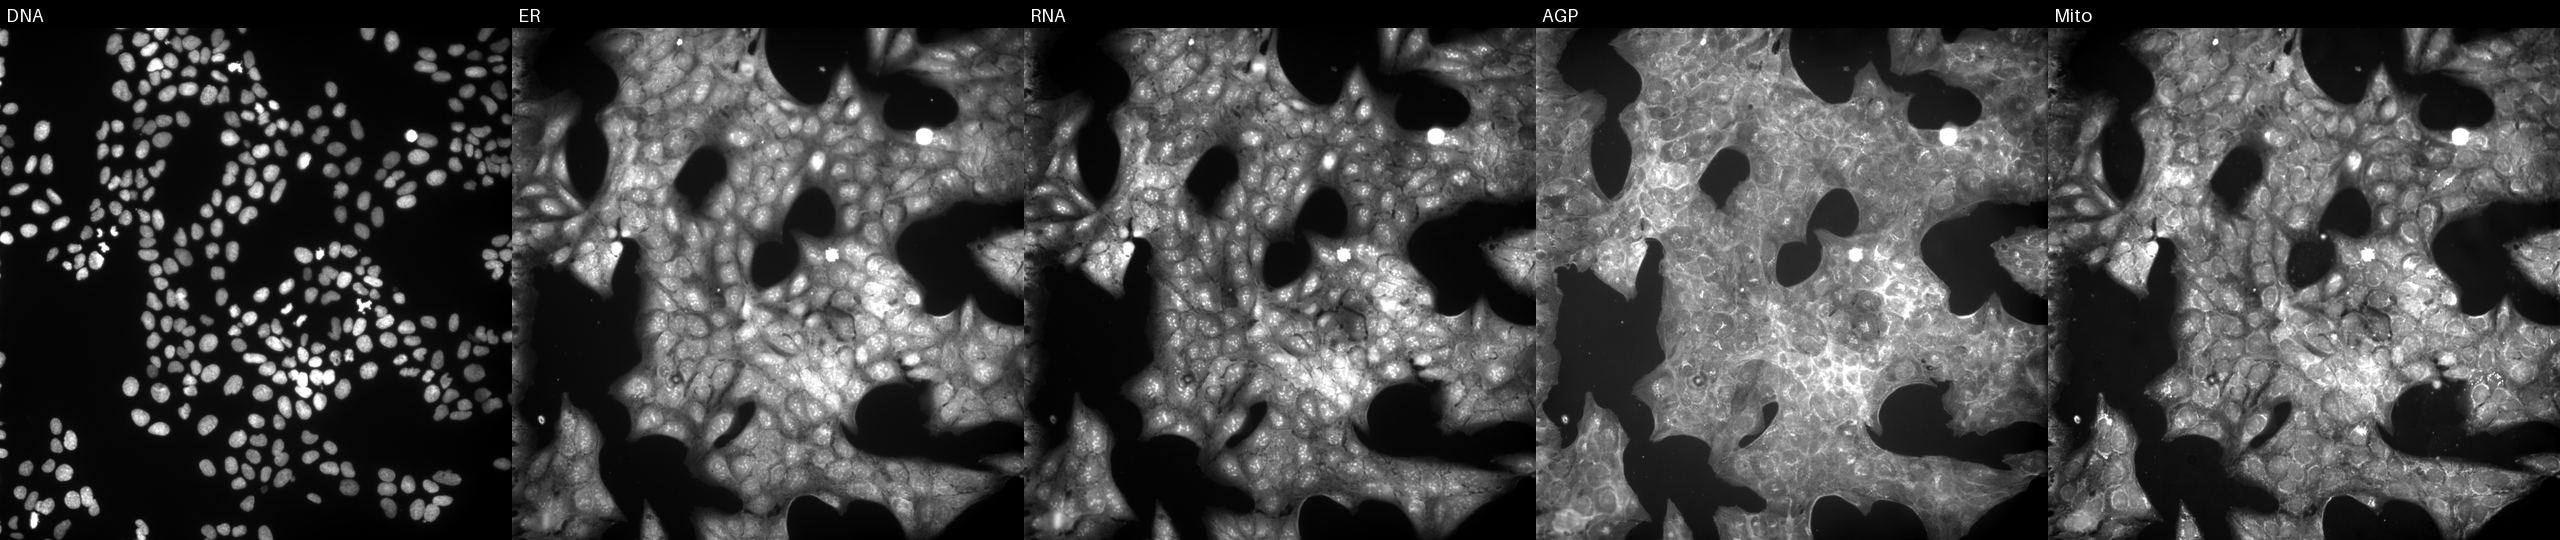
Five-channel Cell Painting image of U2OS cells exposed to a small-molecule compound (InChIKey IBCXZJCWDGCXQT-UHFFFAOYSA-N) (JUMP id JCP2022_033954). Channels (left→right): Hoechst 33342, concanavalin A, SYTO 14, phalloidin and WGA, MitoTracker. Source 9, plate GR00003381, well U24.